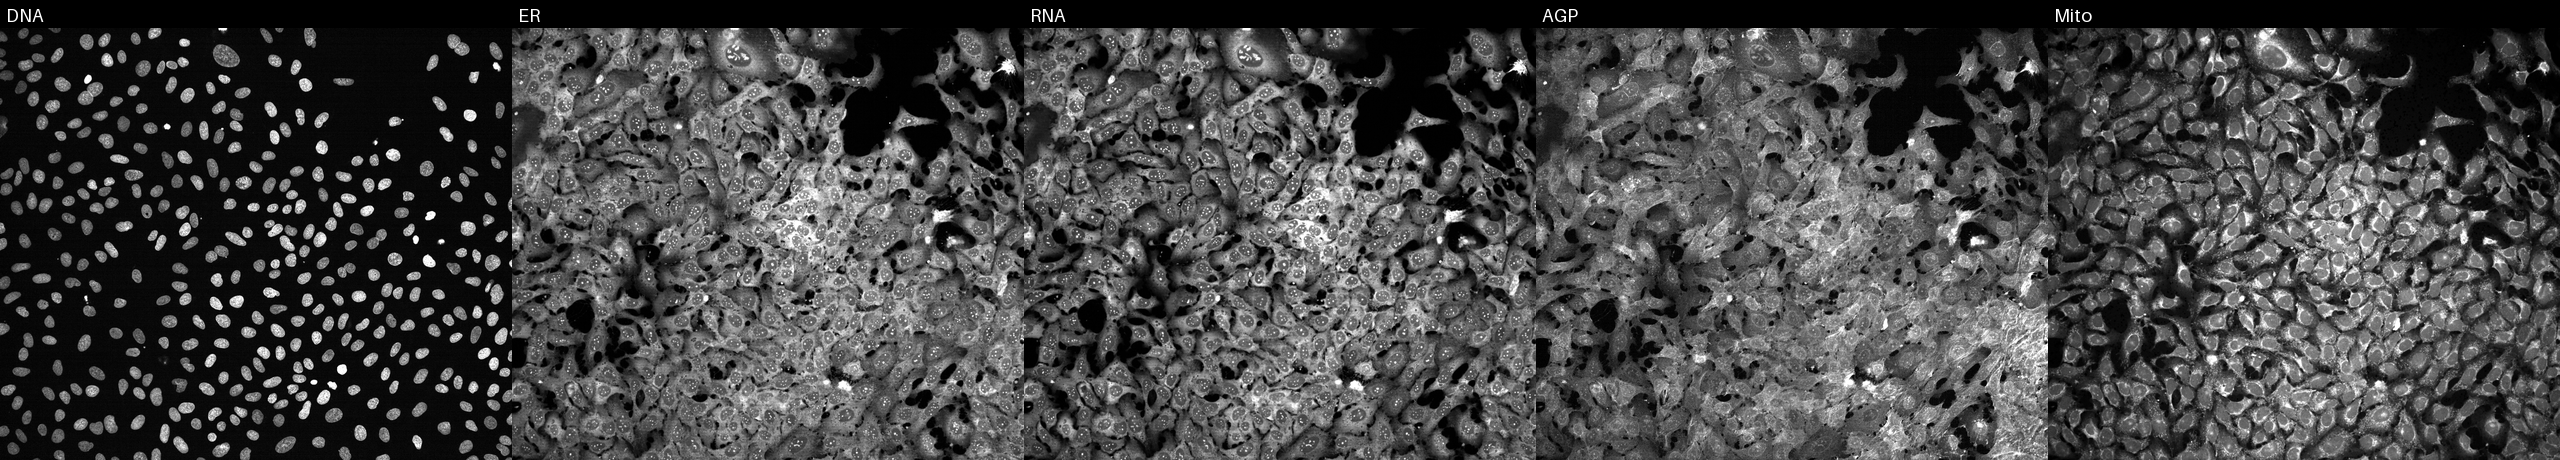
Five-channel Cell Painting image of U2OS cells exposed to the positive-control compound FK-866. The five panels, left to right, show DNA (nuclei); ER (endoplasmic reticulum); RNA (nucleoli and cytoplasmic RNA); AGP (actin cytoskeleton, Golgi, and plasma membrane); Mito (mitochondria). Source 13, plate CP-CC9-R2-02, well P24.